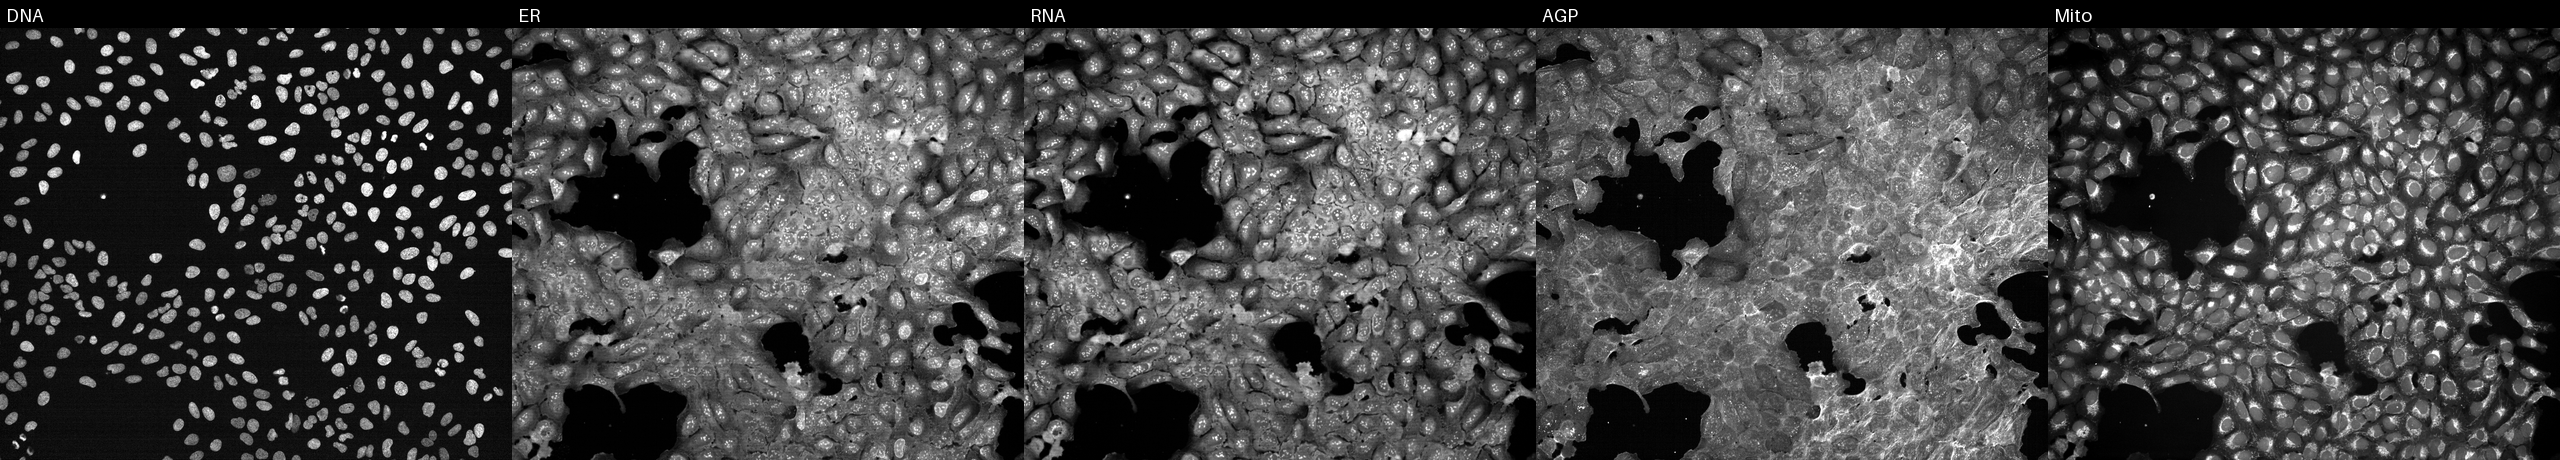
U2OS cells, Cell Painting assay, perturbed with a small-molecule compound (InChIKey QXKHYNVANLEOEG-UHFFFAOYSA-N) [SMILES: COc1c2occc2cc2ccc(=O)oc12]. Channels (left→right): DNA, ER, RNA, AGP, and Mito. Each panel is percentile-stretched 16-bit fluorescence.